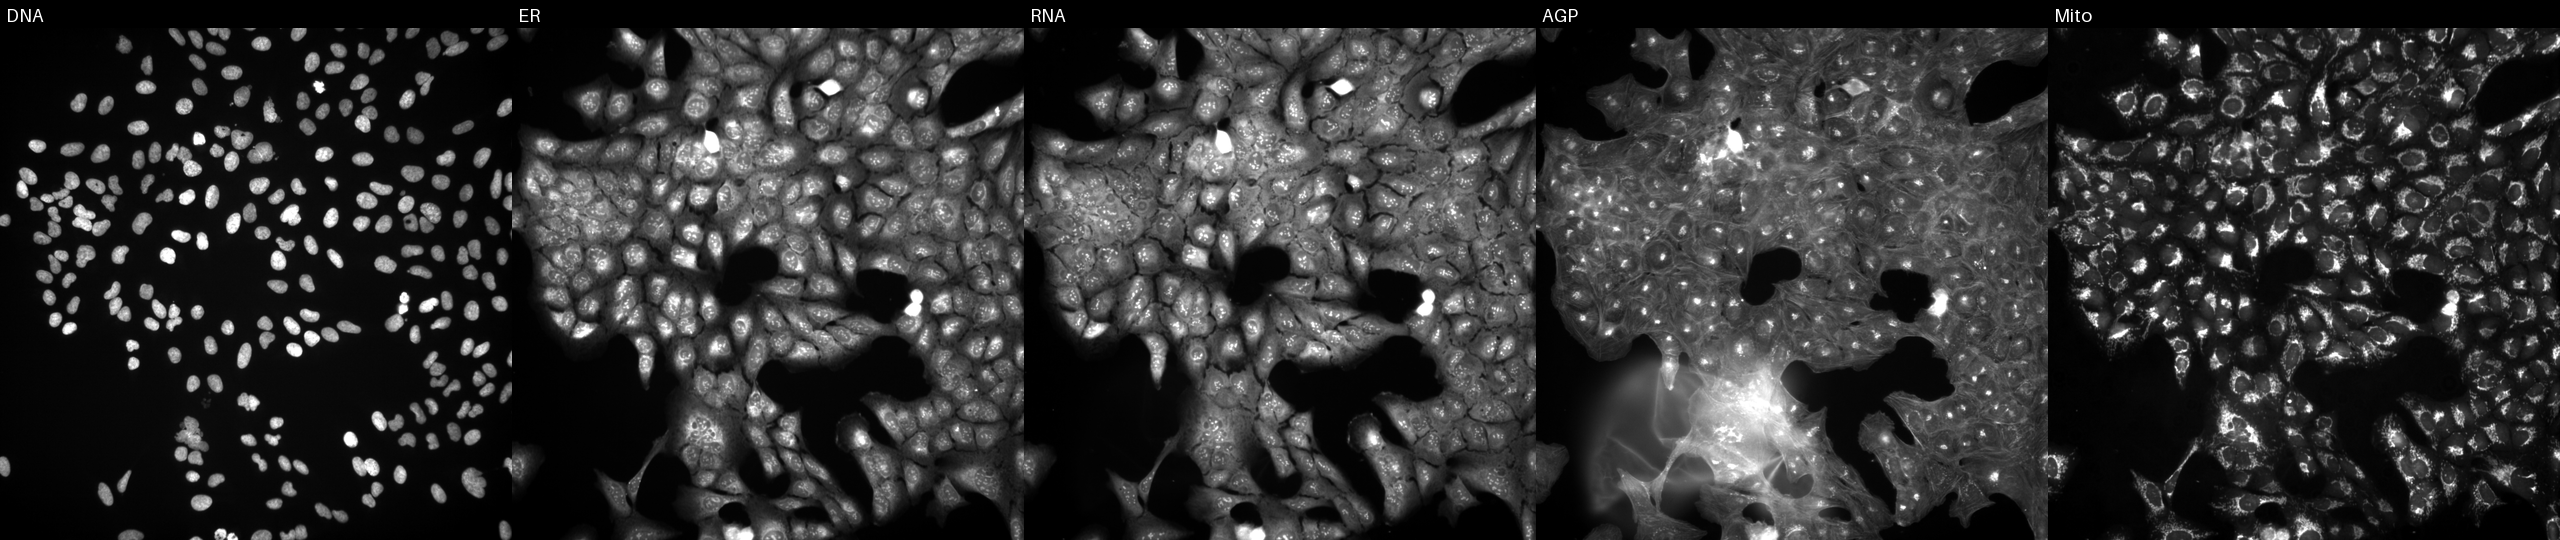
High-content fluorescence microscopy (Cell Painting). Cell line: U2OS. Perturbation: treated with a small-molecule compound (InChIKey SZWQQVLDJAKLMD-UHFFFAOYSA-N) (JUMP id JCP2022_086647). Panels show, left to right, DNA (nuclei); ER (endoplasmic reticulum); RNA (nucleoli and cytoplasmic RNA); AGP (actin cytoskeleton, Golgi, and plasma membrane); Mito (mitochondria).